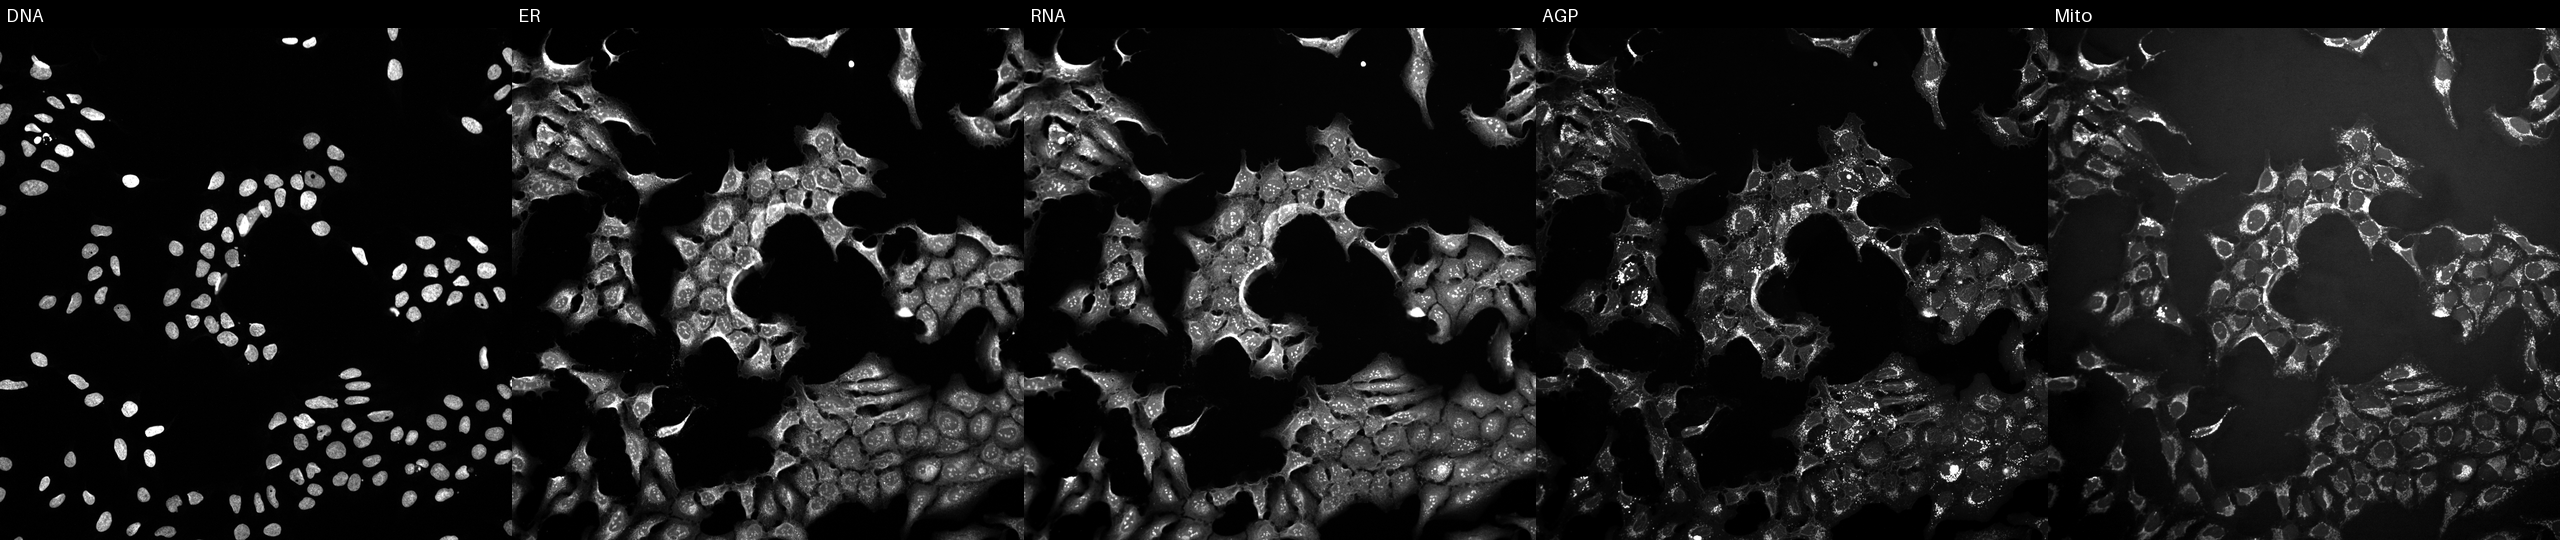
JUMP Cell Painting — TARGET2 plate. U2OS cells perturbed with a small-molecule compound (InChIKey ZYVXTMKTGDARKR-UHFFFAOYSA-N) (JUMP id JCP2022_116560). Panels show, left to right, DNA (nuclei); ER (endoplasmic reticulum); RNA (nucleoli and cytoplasmic RNA); AGP (actin cytoskeleton, Golgi, and plasma membrane); Mito (mitochondria).